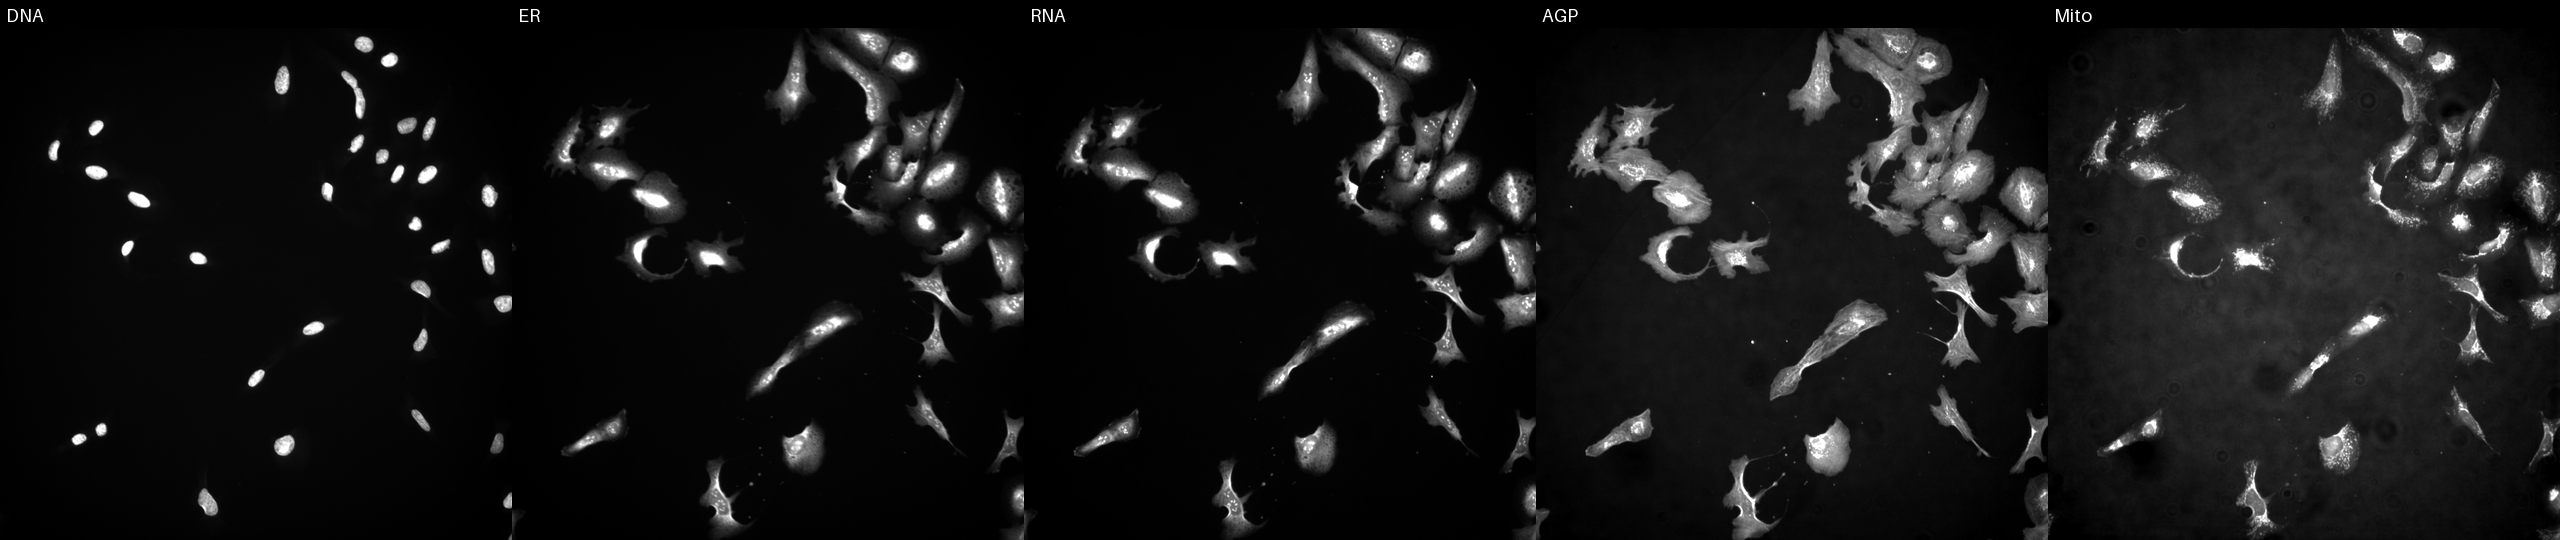
Five-channel Cell Painting image of U2OS cells transduced with an ORF construct for MIEN1. Channels (left→right): DNA, ER, RNA, AGP, and Mito. Source 4, plate BR00124784, well K10.